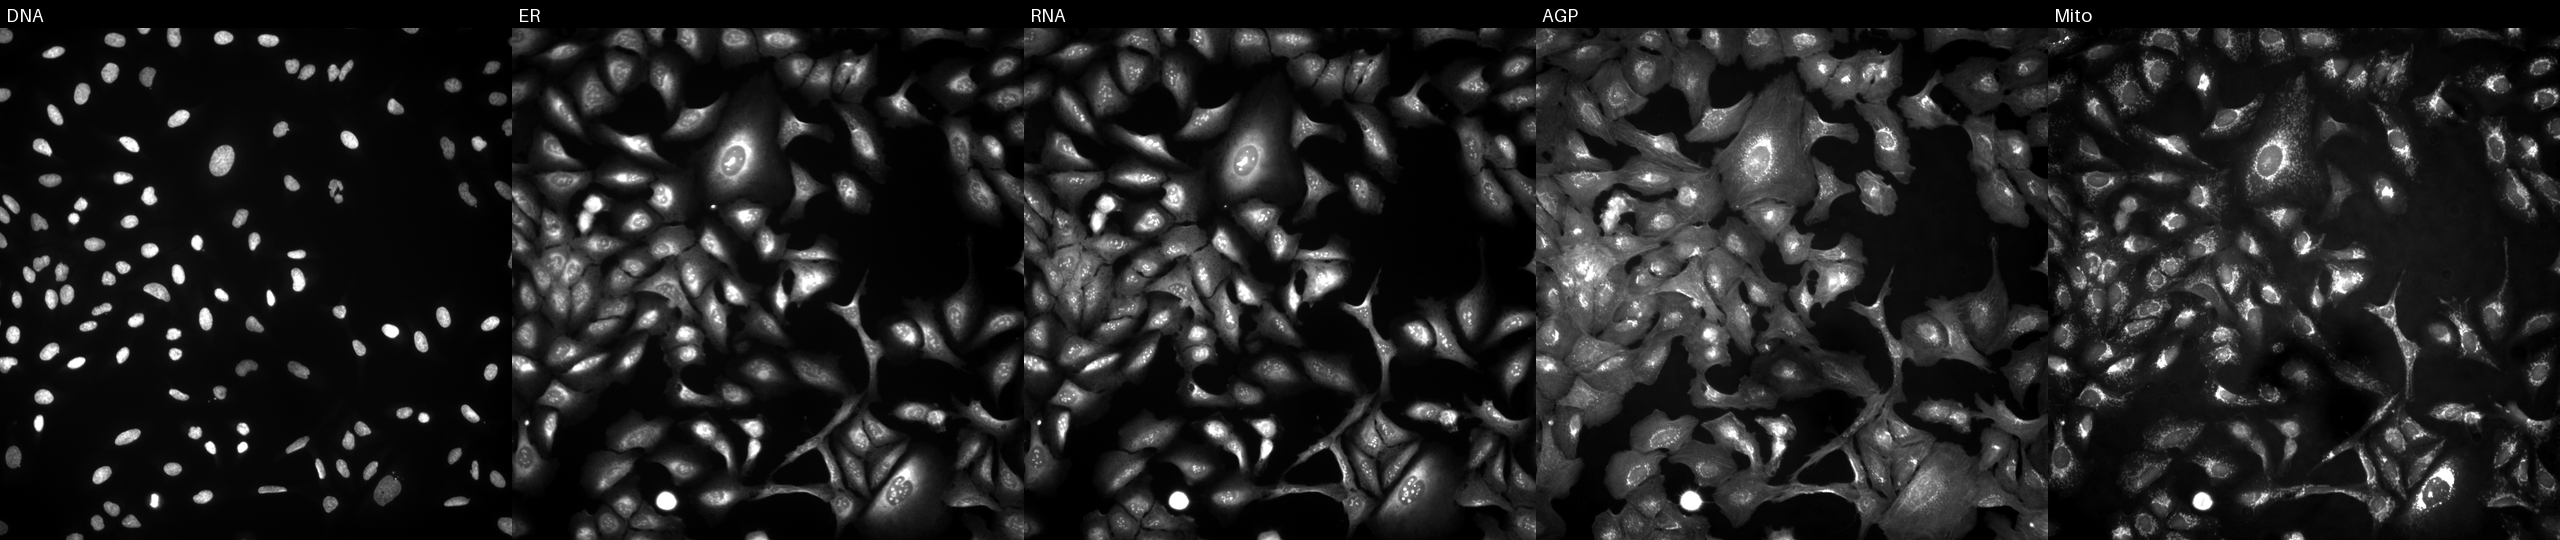
U2OS cells, Cell Painting assay, transduced with an ORF construct for NACA2. From left to right: DNA (nuclei); ER (endoplasmic reticulum); RNA (nucleoli and cytoplasmic RNA); AGP (actin cytoskeleton, Golgi, and plasma membrane); Mito (mitochondria). Each panel is percentile-stretched 16-bit fluorescence.